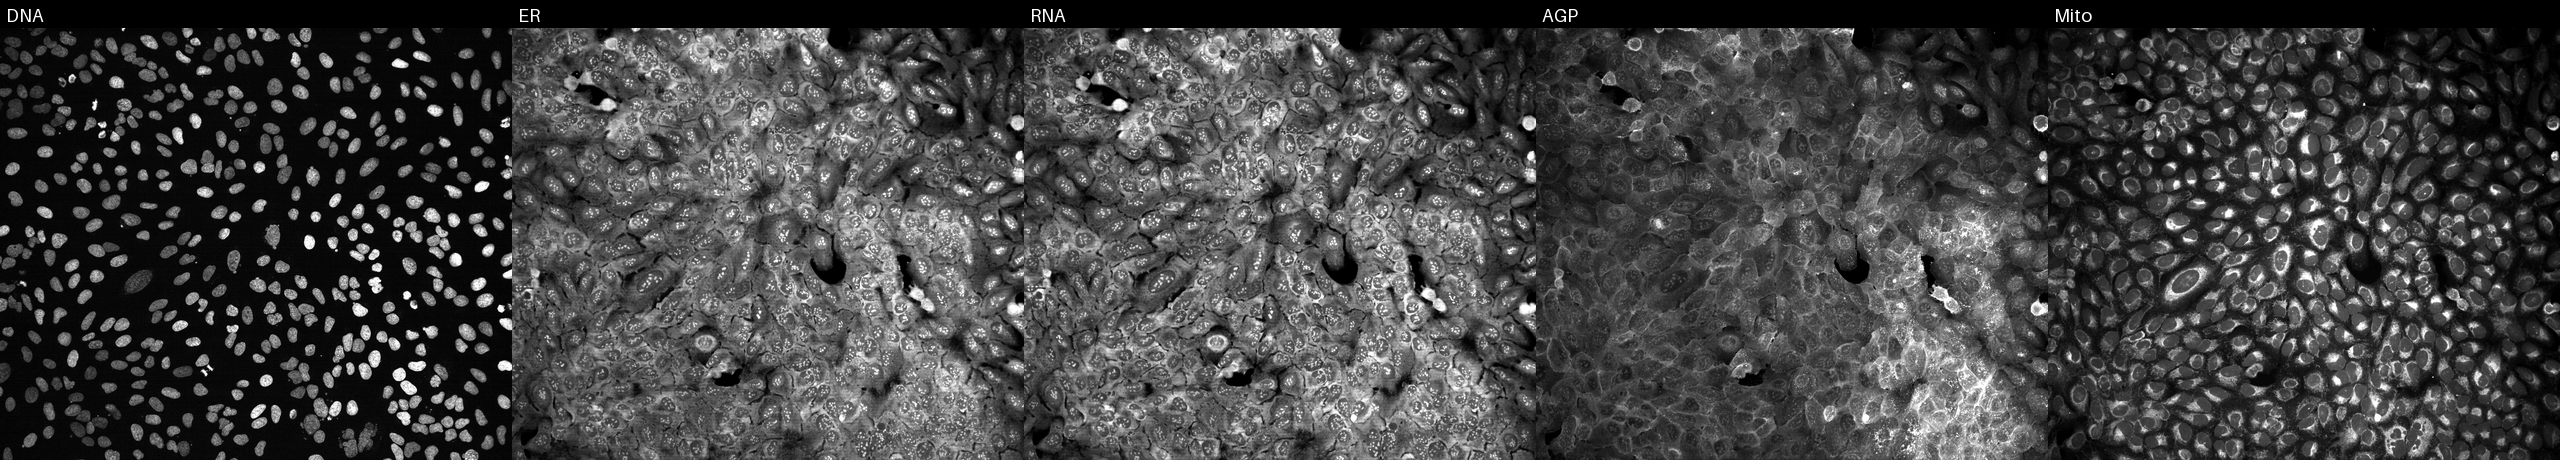
This image strip shows the five Cell Painting channels for a single field of U2OS cells CRISPR-edited to disrupt CLOCK. From left to right: Hoechst 33342, concanavalin A, SYTO 14, phalloidin and WGA, MitoTracker. Source 13, plate CP-CC9-R6-19, well L04.